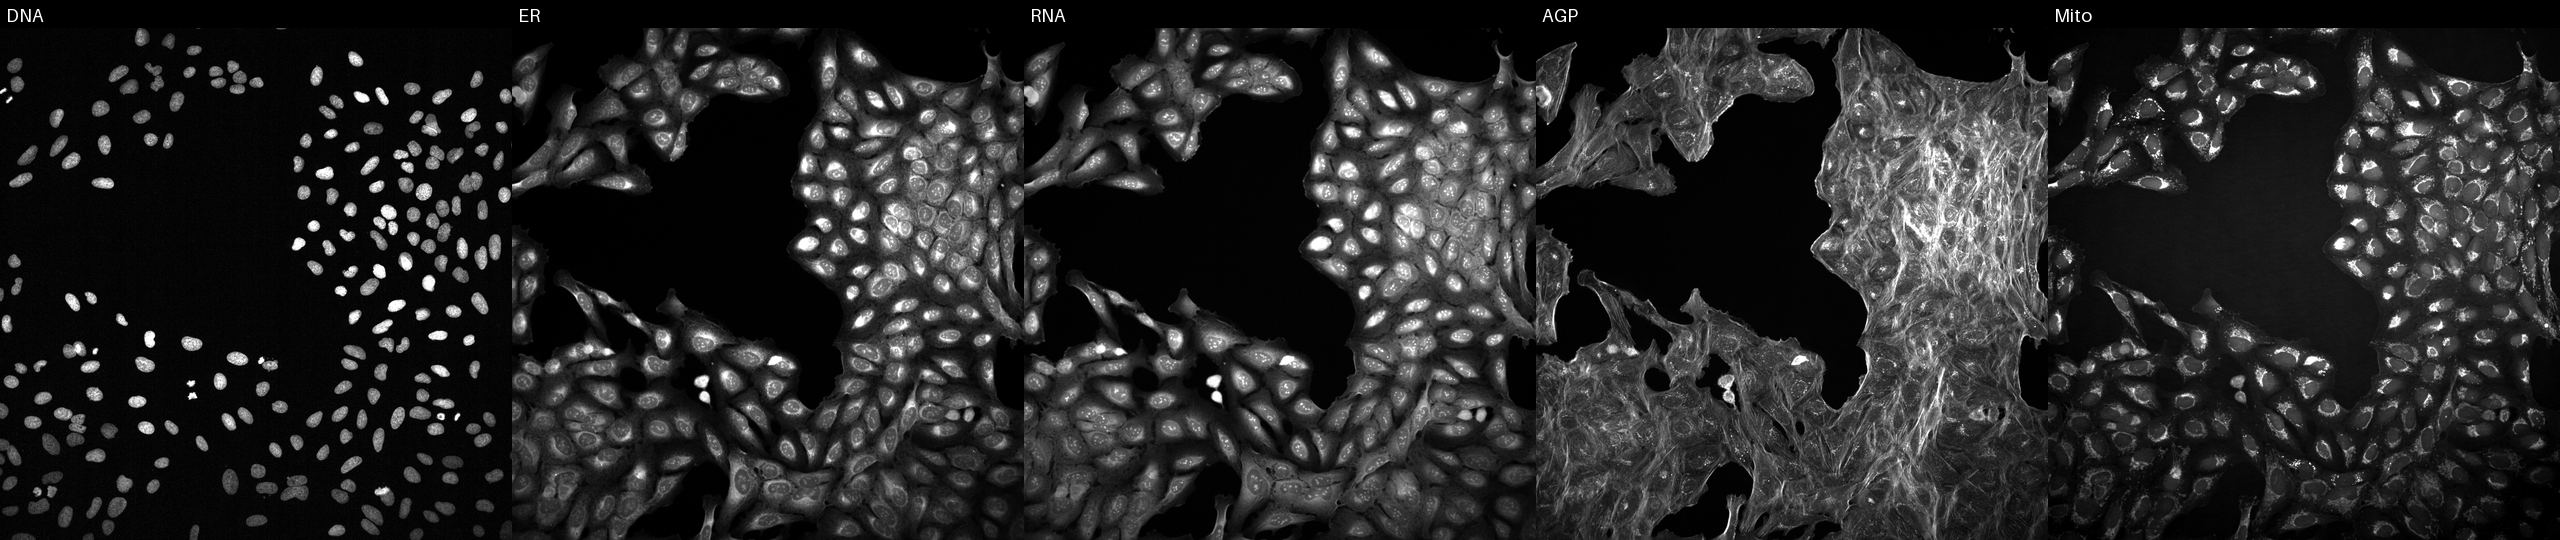
This image strip shows the five Cell Painting channels for a single field of U2OS cells exposed to a small-molecule compound (InChIKey VHOGYURTWQBHIL-UHFFFAOYSA-N). Panels show, left to right, Hoechst 33342, concanavalin A, SYTO 14, phalloidin and WGA, MitoTracker. Source 2, plate 1053600674, well N10.